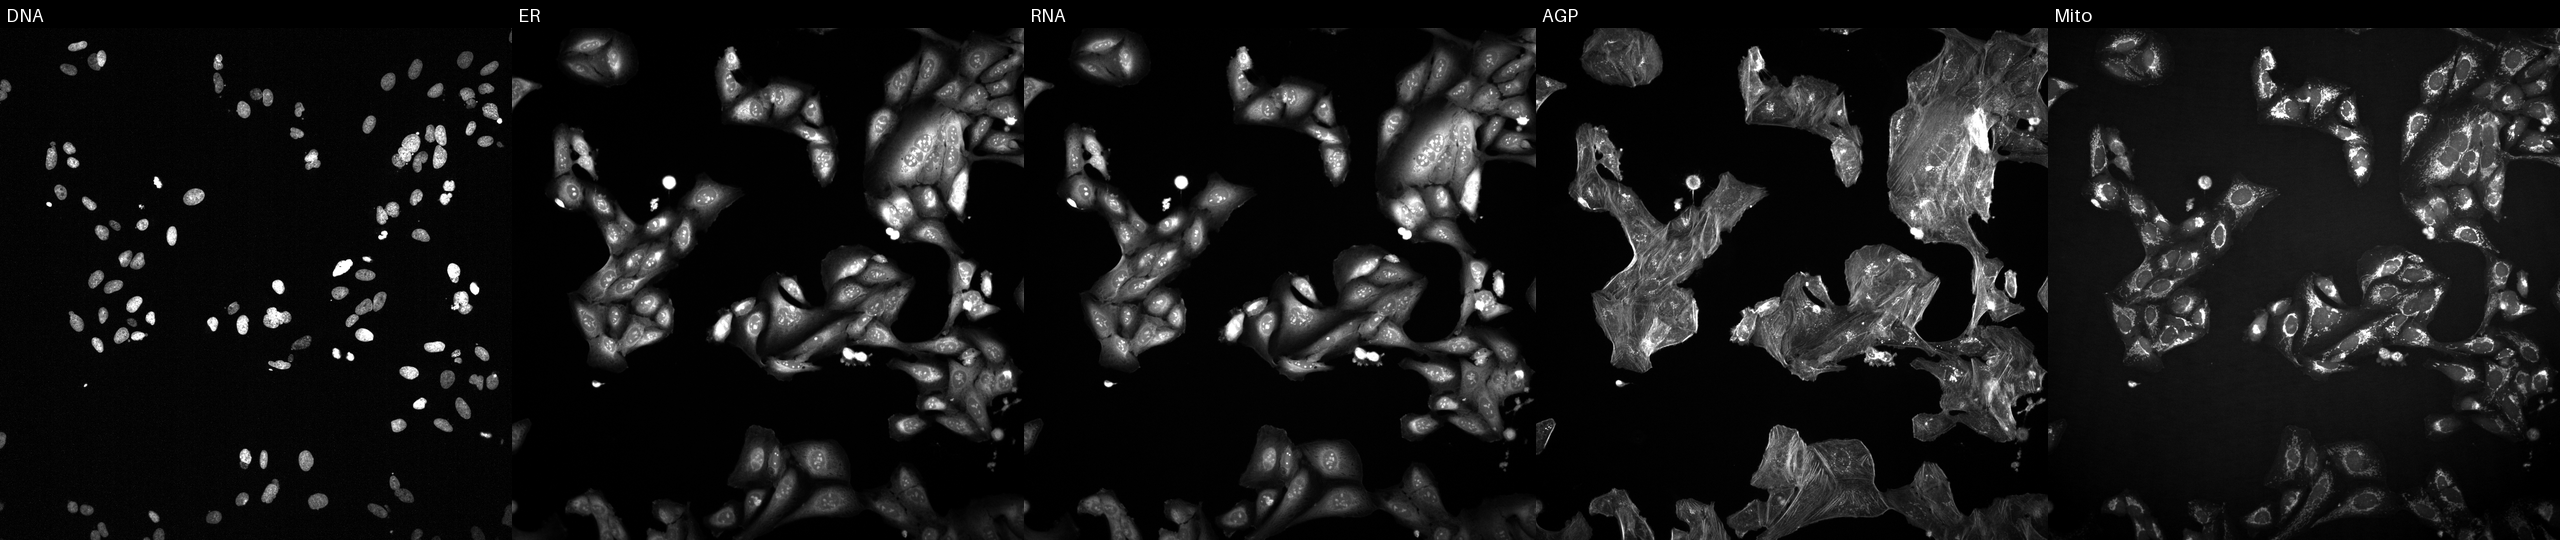
JUMP Cell Painting — COMPOUND plate. U2OS cells exposed to a small-molecule compound (InChIKey BWOQSHCWRUPELT-UHFFFAOYSA-N) (JUMP id JCP2022_009153). Channels (left→right): DNA, ER, RNA, AGP, and Mito.